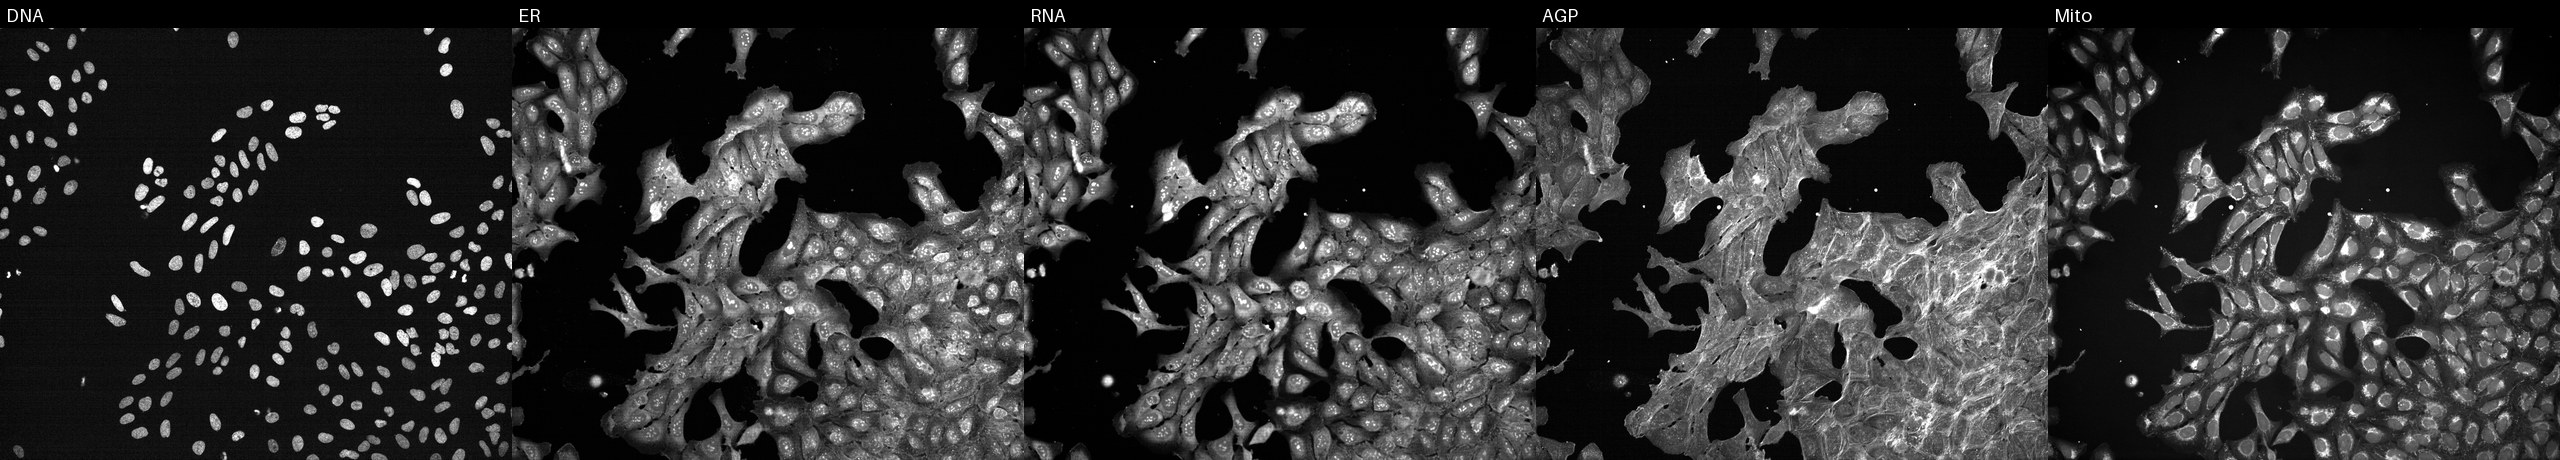
Five-channel Cell Painting image of U2OS cells exposed to DMSO alone as a negative control. From left to right: DNA, ER, RNA, AGP, and Mito. Source 7, plate CP3-SC1-25, well P11.